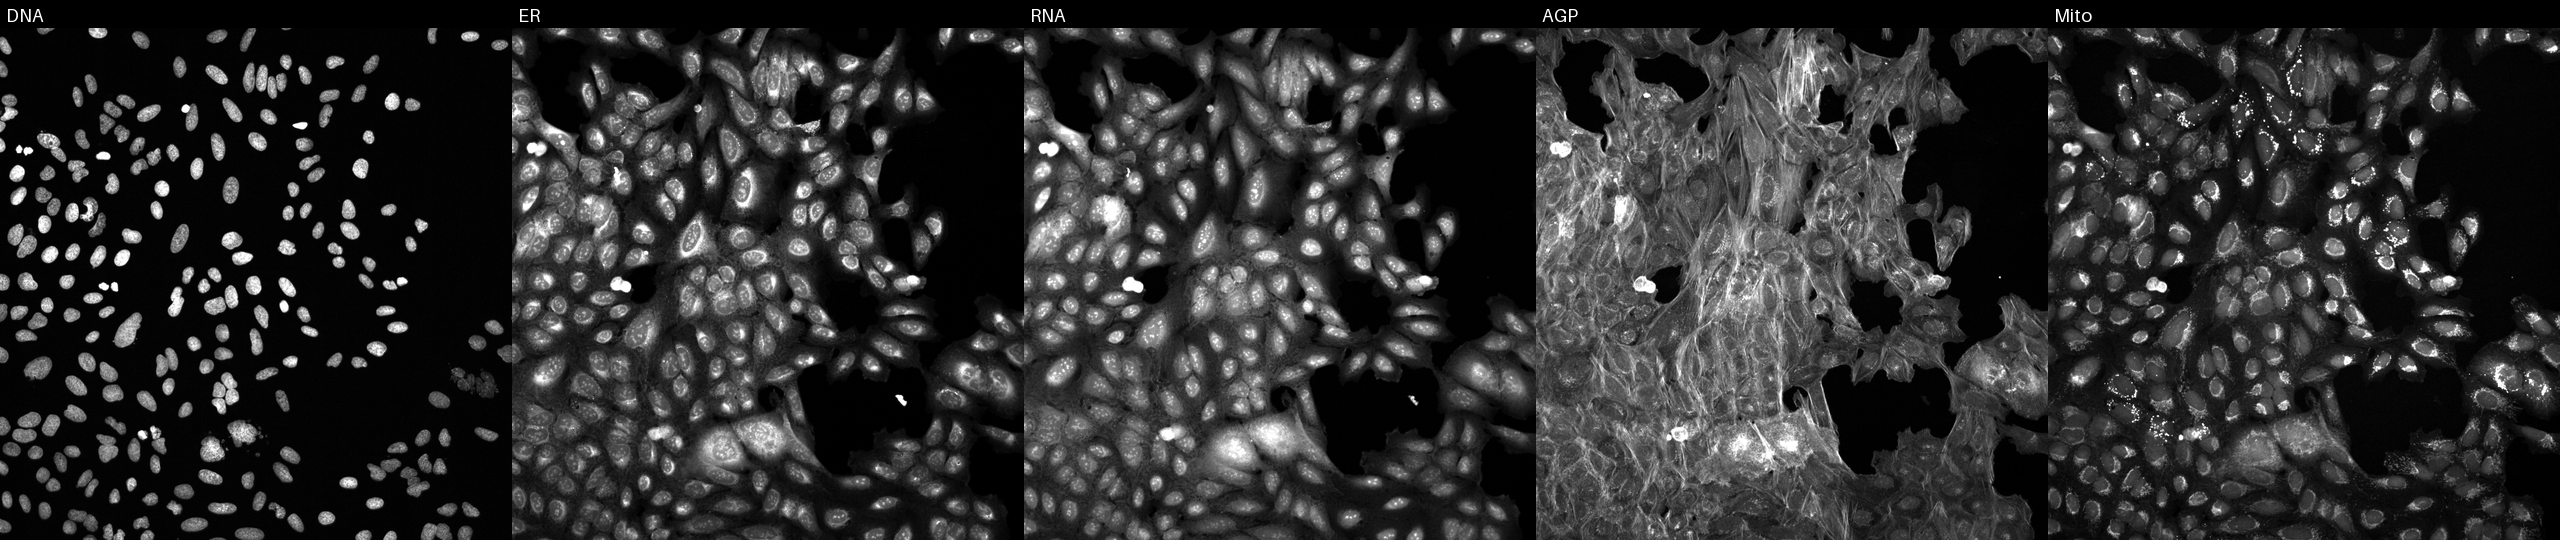
Five-channel Cell Painting image of U2OS cells treated with a small-molecule compound (InChIKey KJFMBFZCATUALV-UHFFFAOYSA-N). Panels show, left to right, DNA (nuclei); ER (endoplasmic reticulum); RNA (nucleoli and cytoplasmic RNA); AGP (actin cytoskeleton, Golgi, and plasma membrane); Mito (mitochondria).